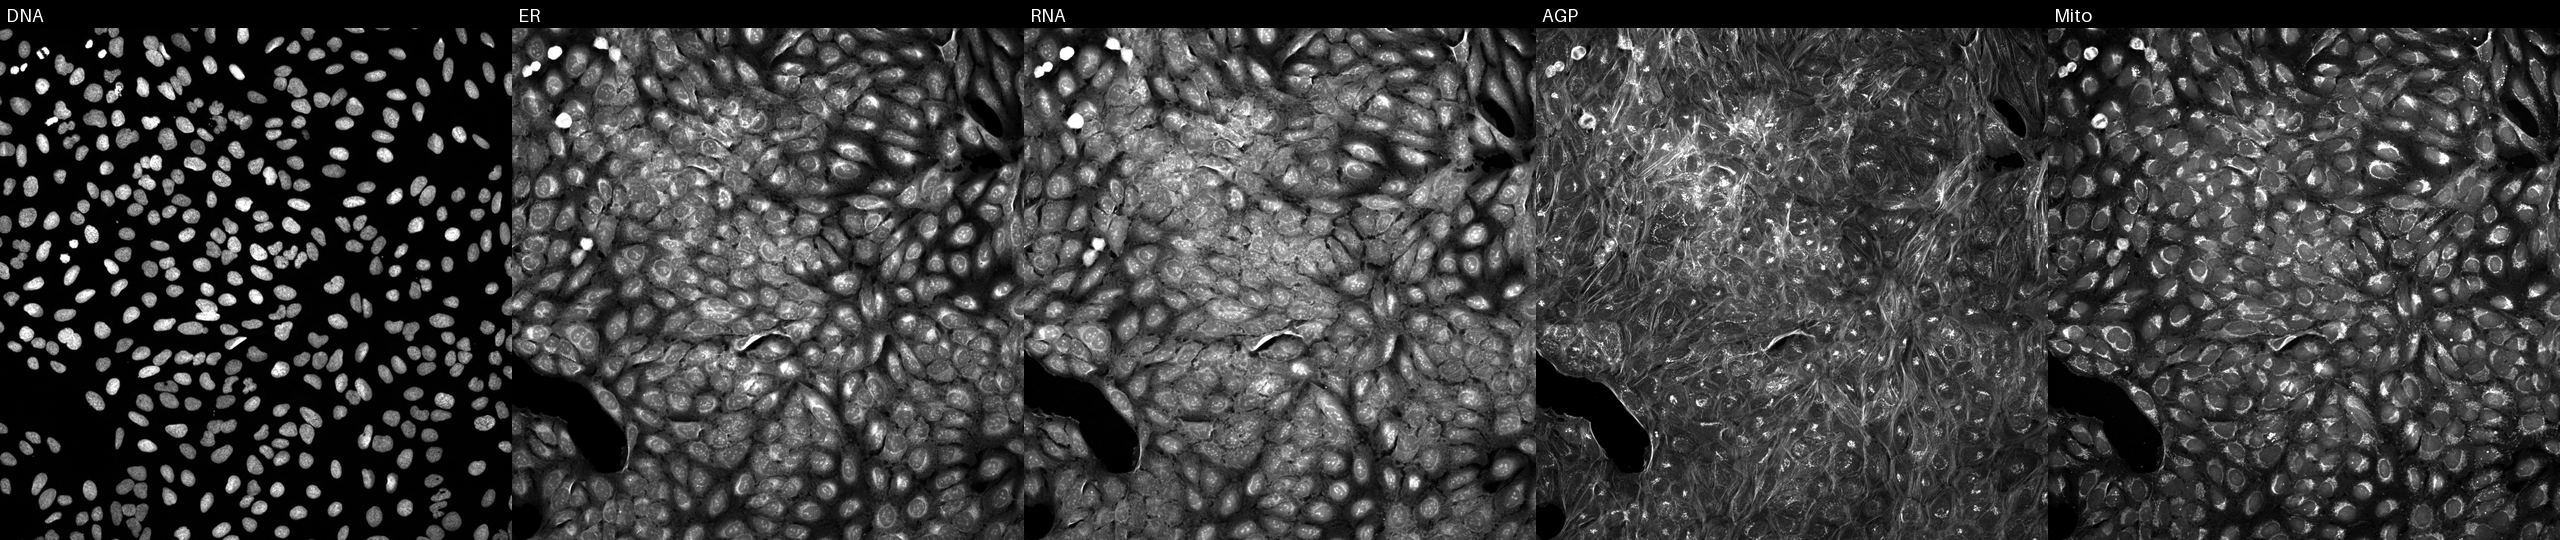
High-content fluorescence microscopy (Cell Painting). Cell line: U2OS. Perturbation: treated with a small-molecule compound (InChIKey WXPNDRBBWZMPQG-UHFFFAOYSA-N). The five panels, left to right, show Hoechst 33342, concanavalin A, SYTO 14, phalloidin and WGA, MitoTracker. Source 5, plate ACPJUM051, well F23.